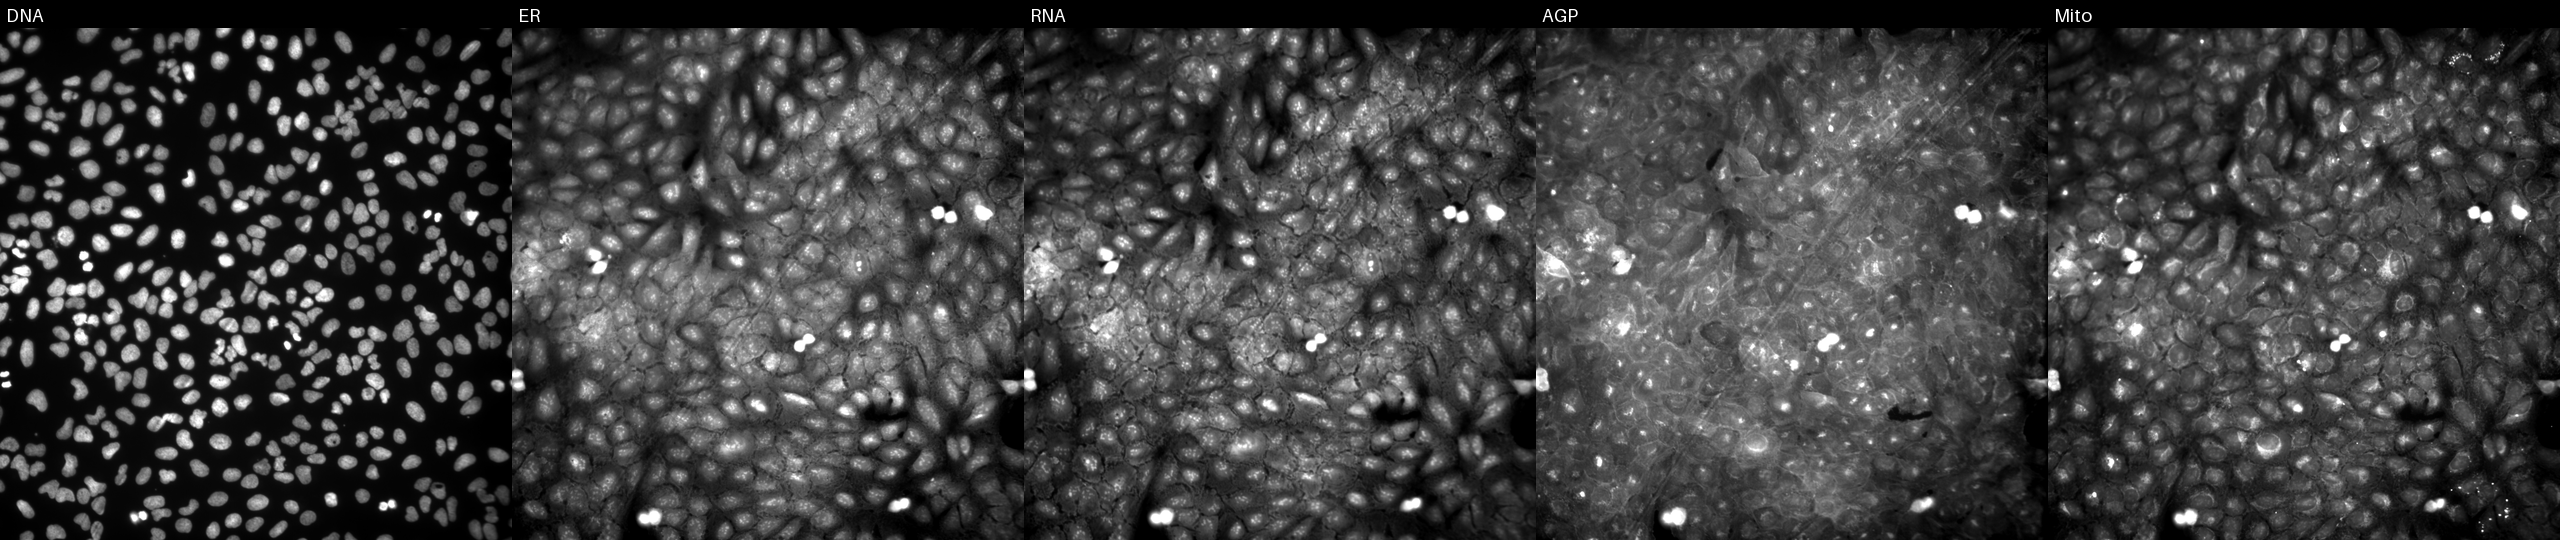
JUMP Cell Painting — COMPOUND plate. U2OS cells treated with aloxistatin (positive-control compound). From left to right: DNA (nuclei); ER (endoplasmic reticulum); RNA (nucleoli and cytoplasmic RNA); AGP (actin cytoskeleton, Golgi, and plasma membrane); Mito (mitochondria).